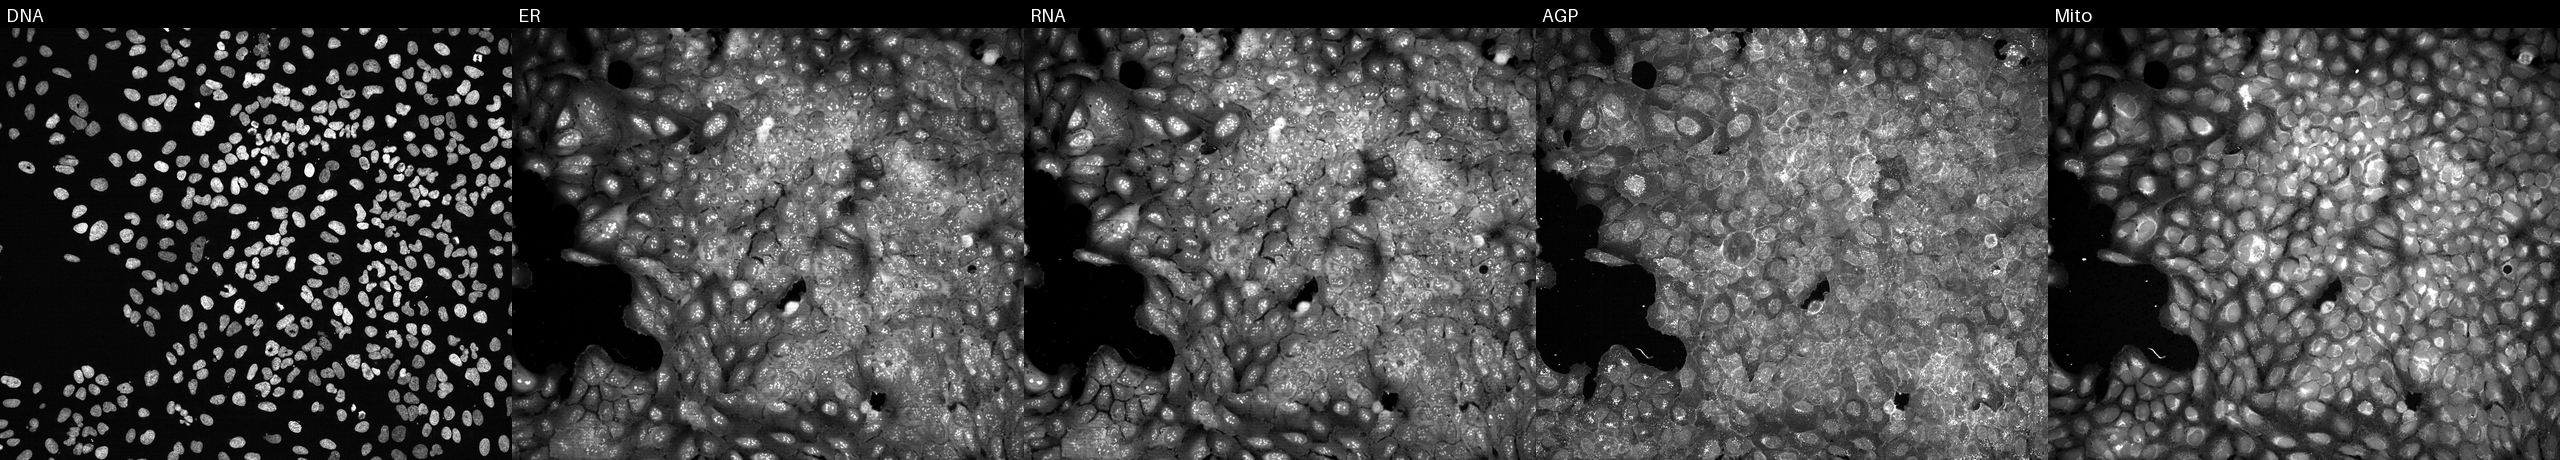
JUMP Cell Painting — CRISPR plate. U2OS cells CRISPR-edited to disrupt SLC23A1. Channels (left→right): DNA (nuclei); ER (endoplasmic reticulum); RNA (nucleoli and cytoplasmic RNA); AGP (actin cytoskeleton, Golgi, and plasma membrane); Mito (mitochondria). Source 13, plate CP-CC9-R1-01, well D11.